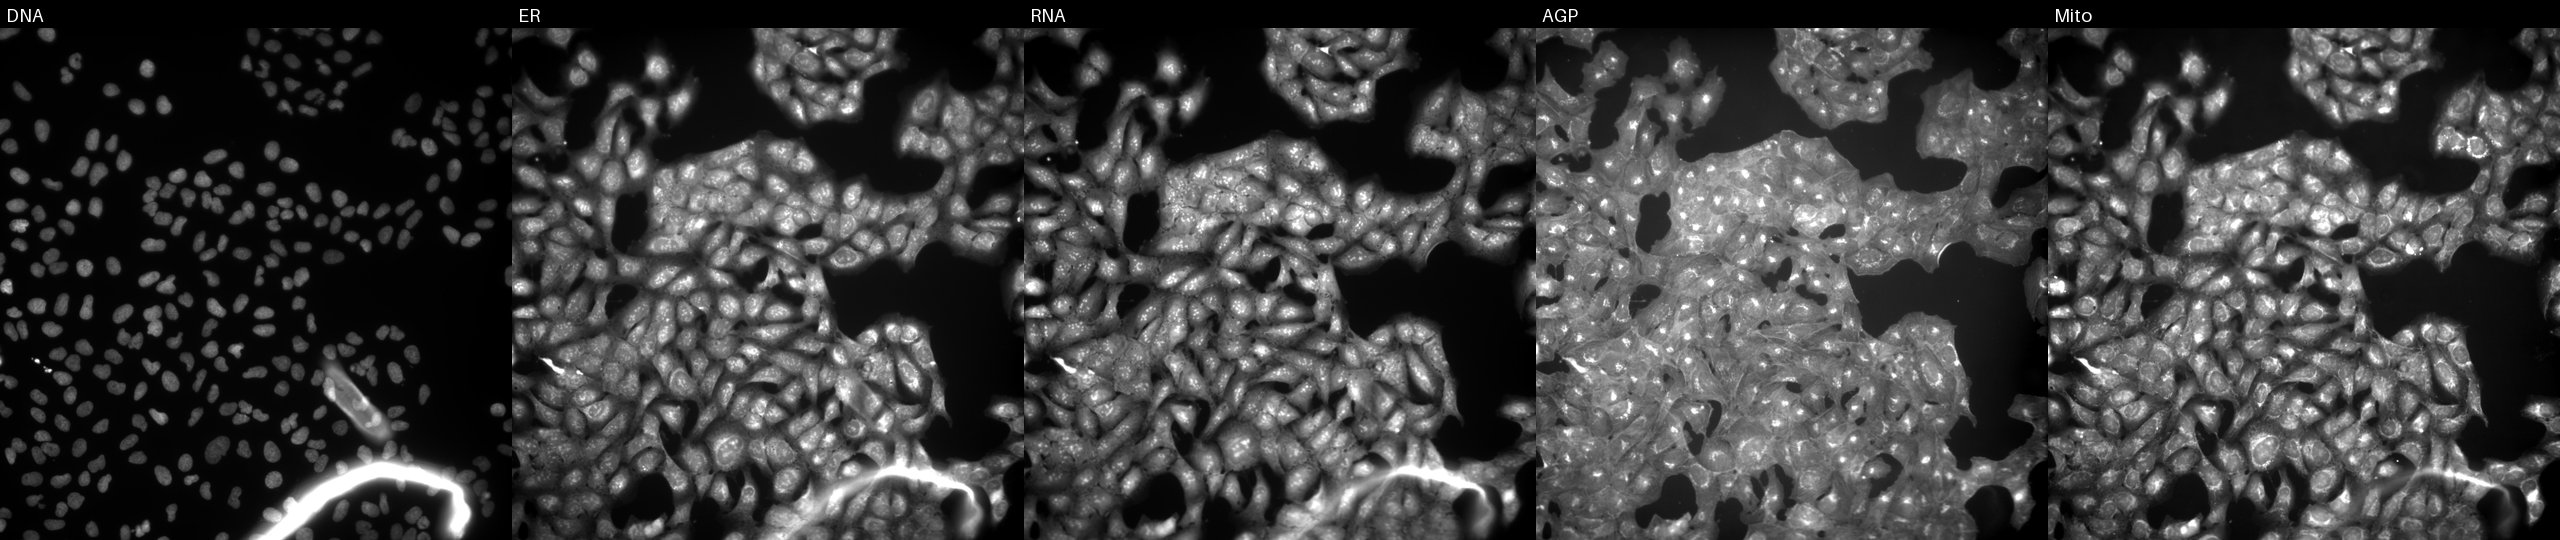
Channels (left→right): DNA, ER, RNA, AGP, and Mito. U2OS osteosarcoma cells exposed to the positive-control compound NVS-PAK1-1 (JUMP id JCP2022_064022). Cell Painting assay, JUMP-CP dataset.